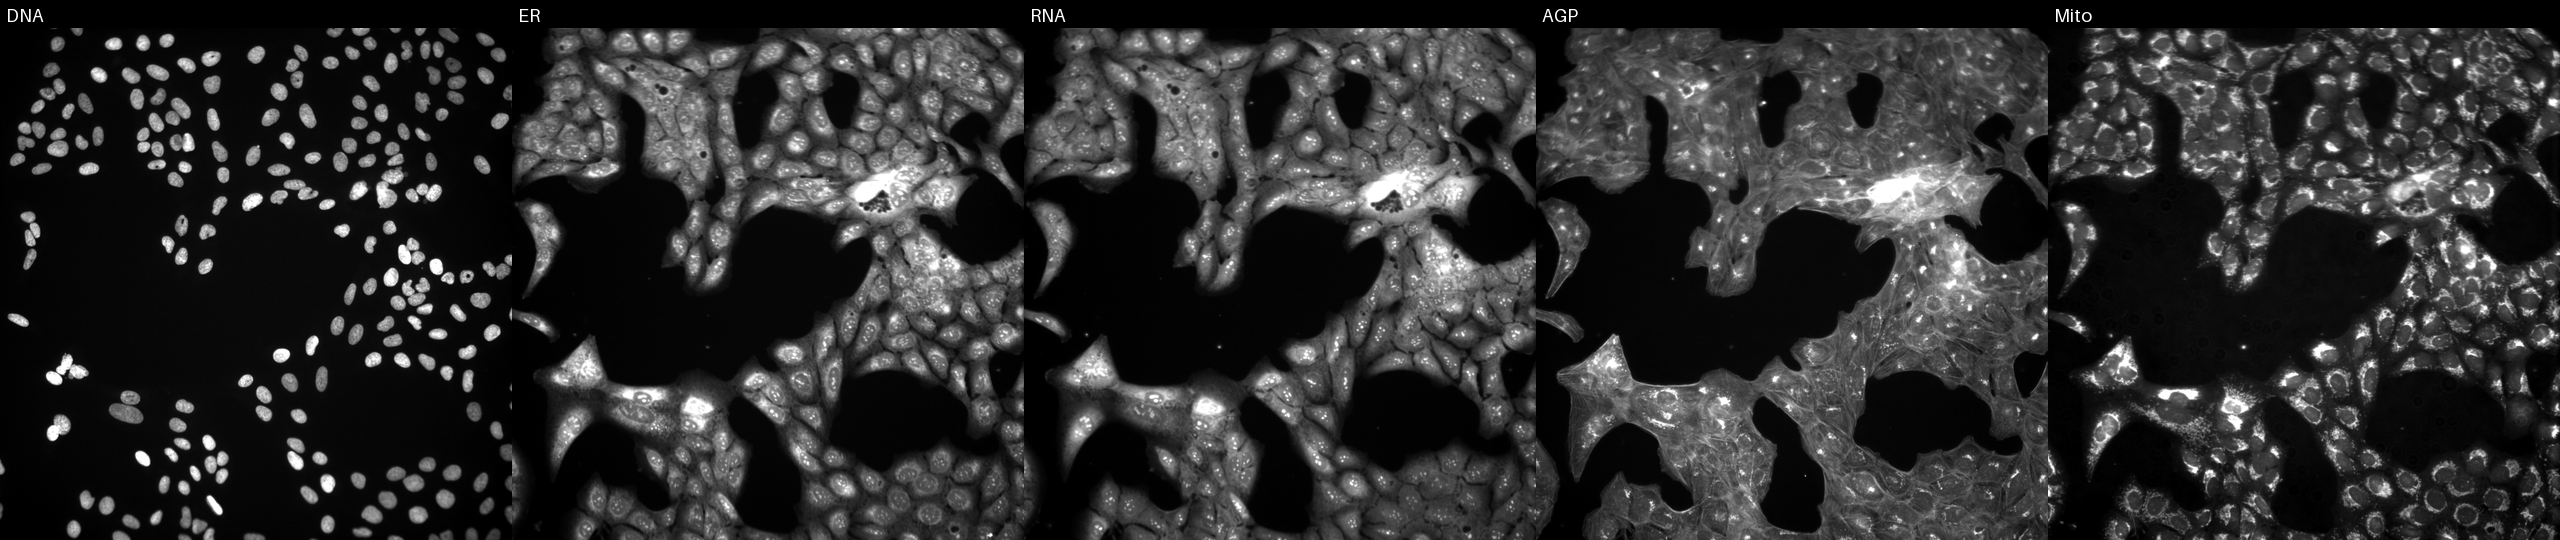
JUMP Cell Painting — TARGET2 plate. U2OS cells treated with a small-molecule compound (InChIKey PHOGQKDIVUJGMJ-UHFFFAOYSA-N) (JUMP id JCP2022_068634). The five panels, left to right, show Hoechst 33342, concanavalin A, SYTO 14, phalloidin and WGA, MitoTracker. Source 3, plate JCPQC052, well P18.